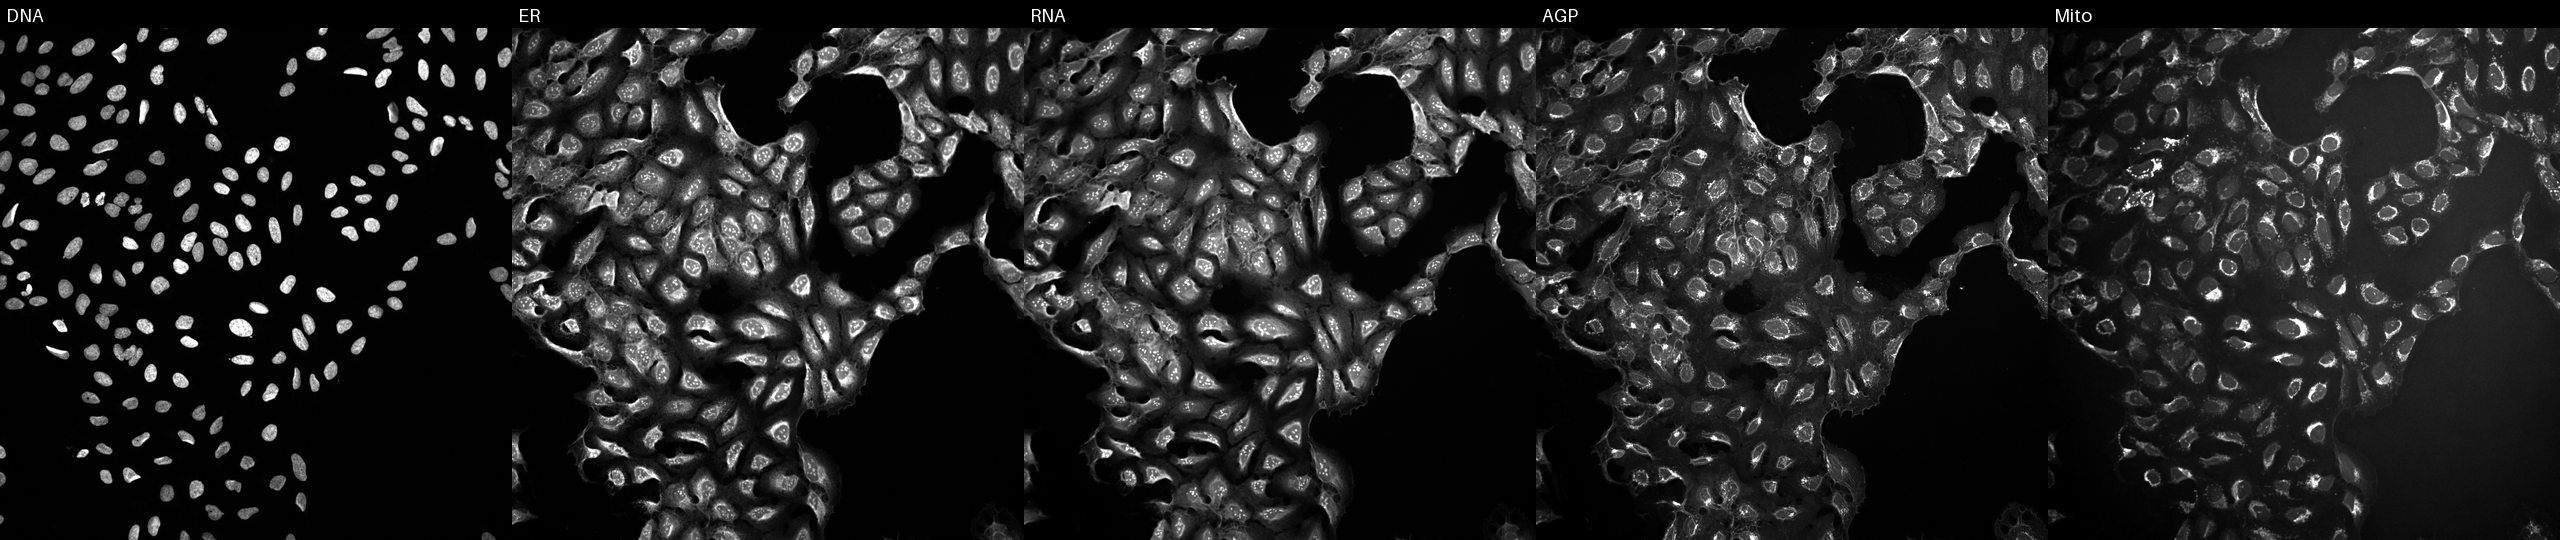
Five-channel Cell Painting image of U2OS cells perturbed with a small-molecule compound (InChIKey RYEFFICCPKWYML-UHFFFAOYSA-N) [SMILES: CC(C)(O)C1C2OC(=O)C1C1(O)CC3OC34C(=O)OC2C14C] (JUMP id JCP2022_081496). Channels (left→right): DNA (nuclei); ER (endoplasmic reticulum); RNA (nucleoli and cytoplasmic RNA); AGP (actin cytoskeleton, Golgi, and plasma membrane); Mito (mitochondria). Source 10, plate Dest210803-153958, well M09.